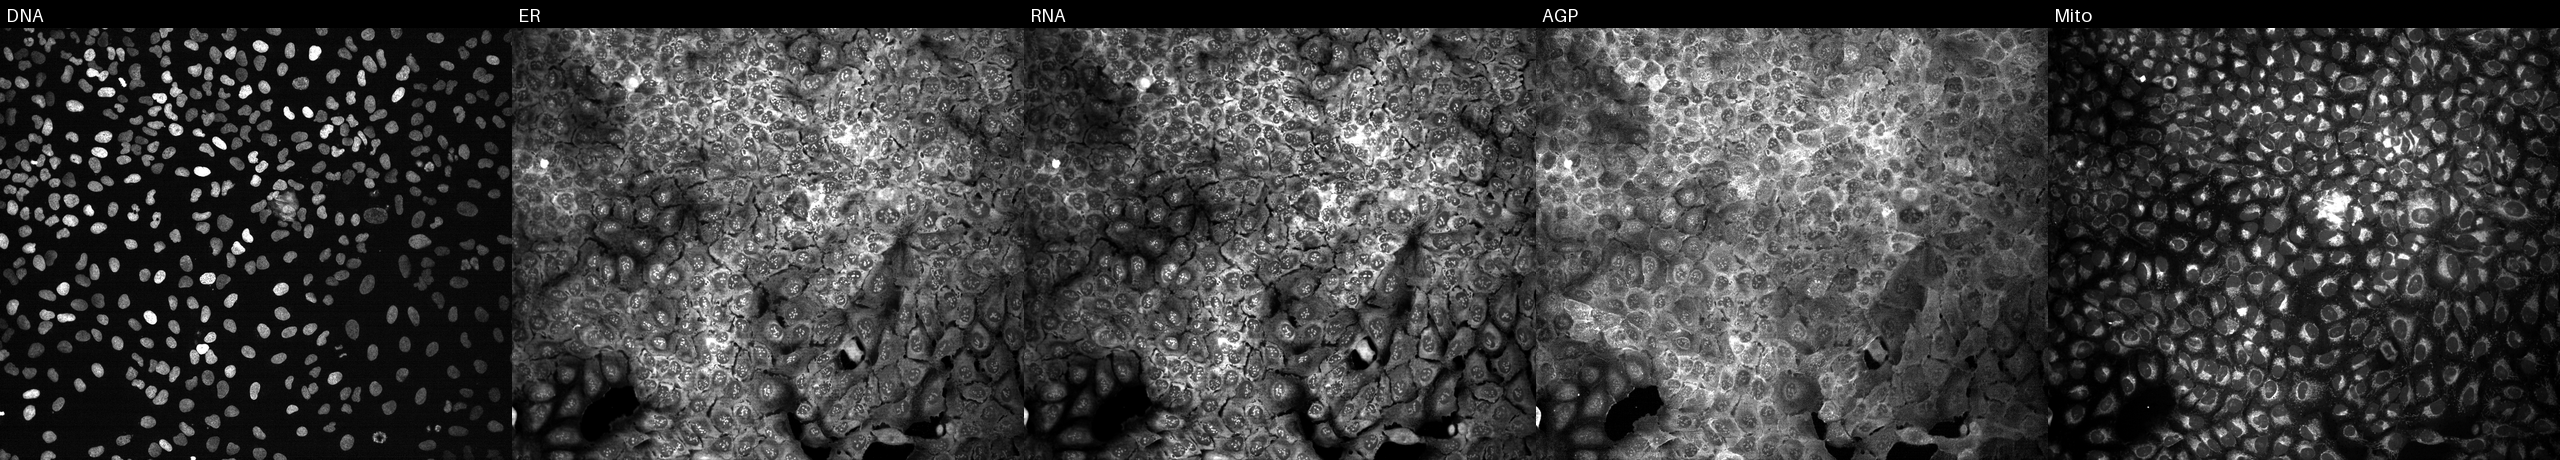
Five-channel Cell Painting image of U2OS cells with RASAL1 knocked out by CRISPR (JUMP id JCP2022_805847). Panels show, left to right, Hoechst 33342, concanavalin A, SYTO 14, phalloidin and WGA, MitoTracker. Source 13, plate CP-CC9-R3-01, well L21.